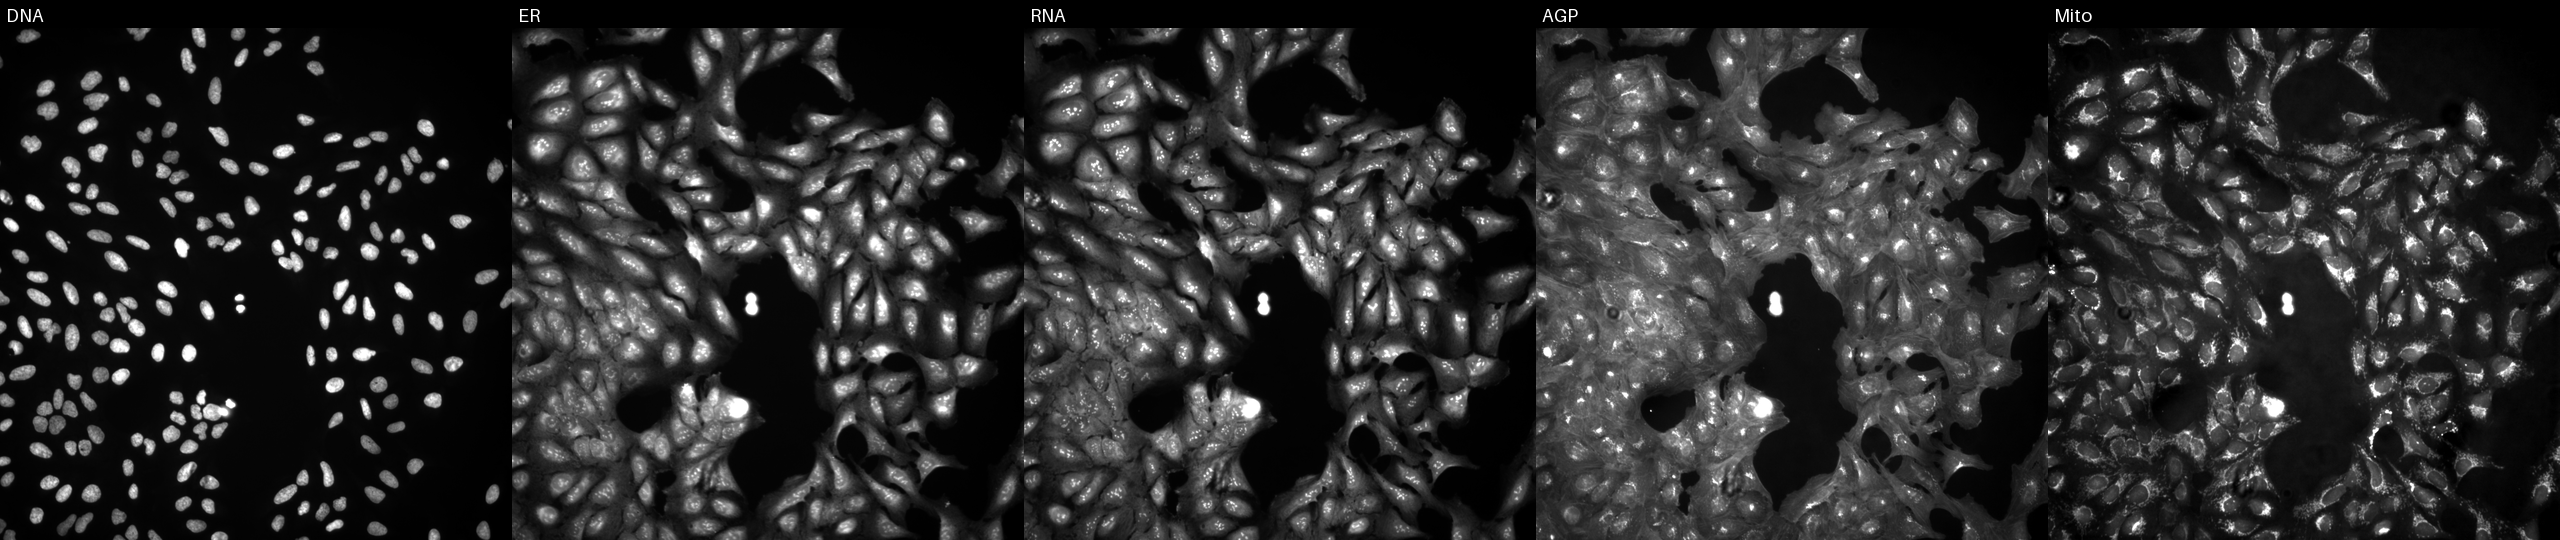
Five-channel Cell Painting image of U2OS cells in an empty control well (no perturbation) (JUMP id JCP2022_999999). Panels show, left to right, Hoechst 33342, concanavalin A, SYTO 14, phalloidin and WGA, MitoTracker.